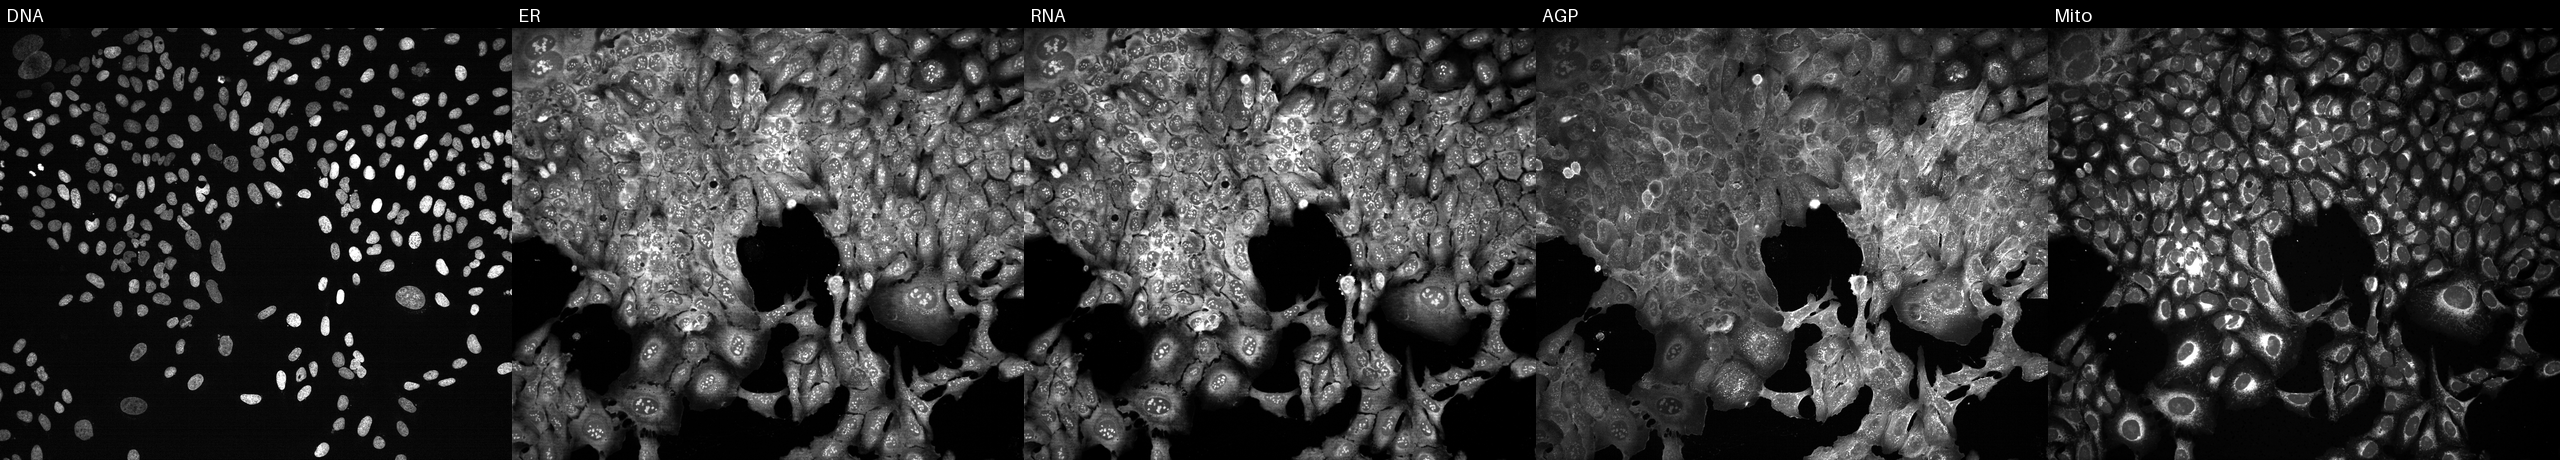
This image strip shows the five Cell Painting channels for a single field of U2OS cells with PMPCB knocked out by CRISPR (JUMP id JCP2022_805299). From left to right: DNA, ER, RNA, AGP, and Mito. Source 13, plate CP-CC9-R6-19, well E09.